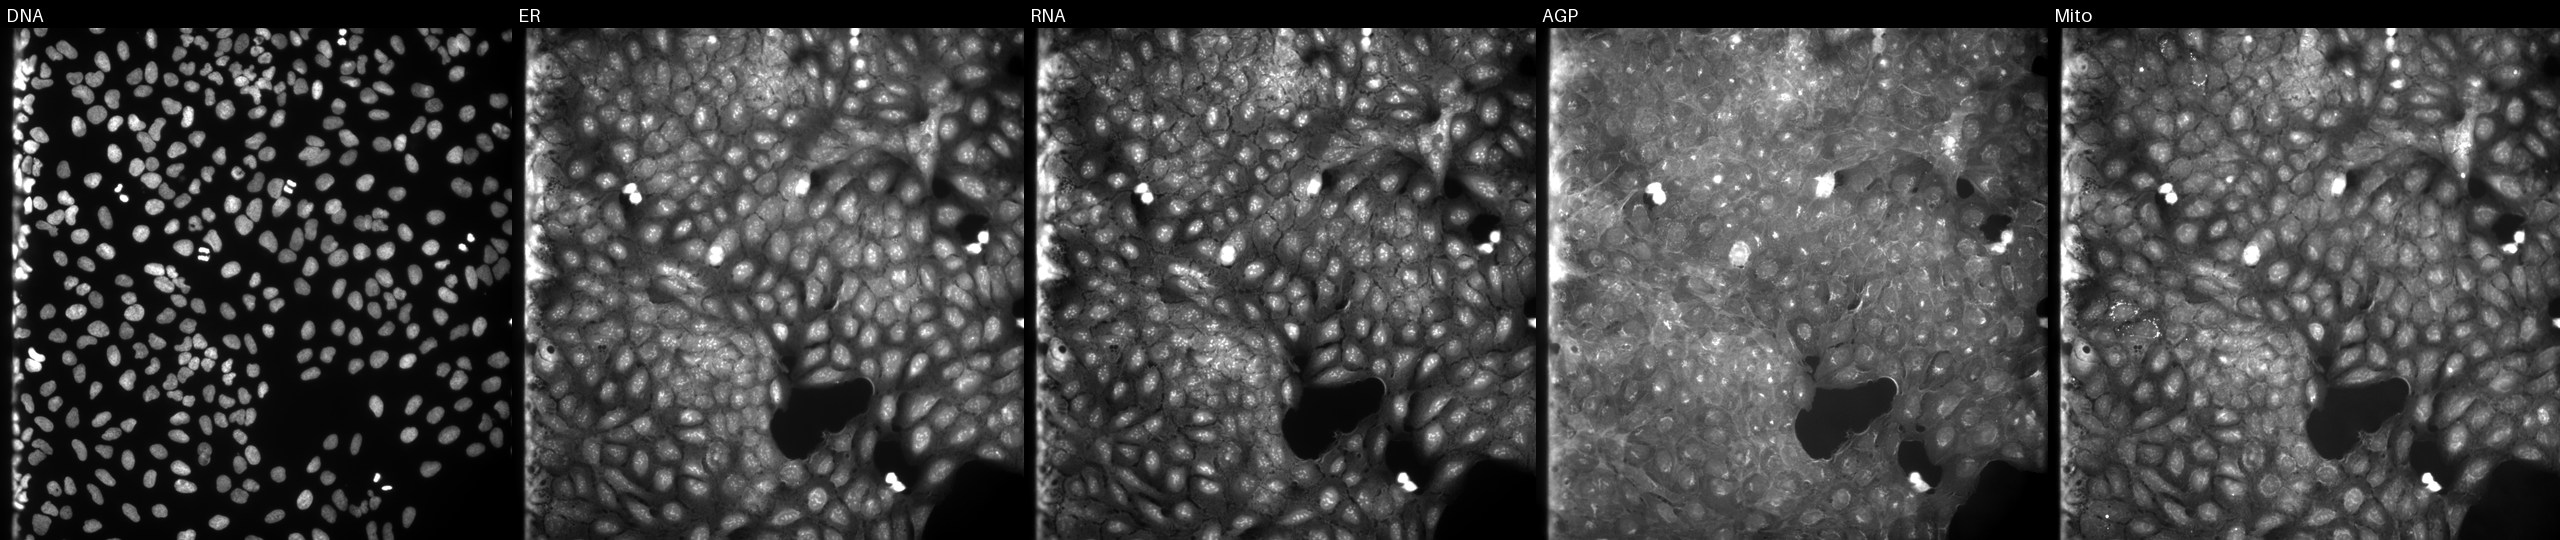
From left to right: Hoechst 33342, concanavalin A, SYTO 14, phalloidin and WGA, MitoTracker. U2OS osteosarcoma cells treated with a small-molecule compound [SMILES: CCOC(=O)c1c[nH]c2c(C)c(Cl)ccc2c1=NCCCN1CCOCC1] (JUMP id JCP2022_008230). Cell Painting assay, JUMP-CP dataset.